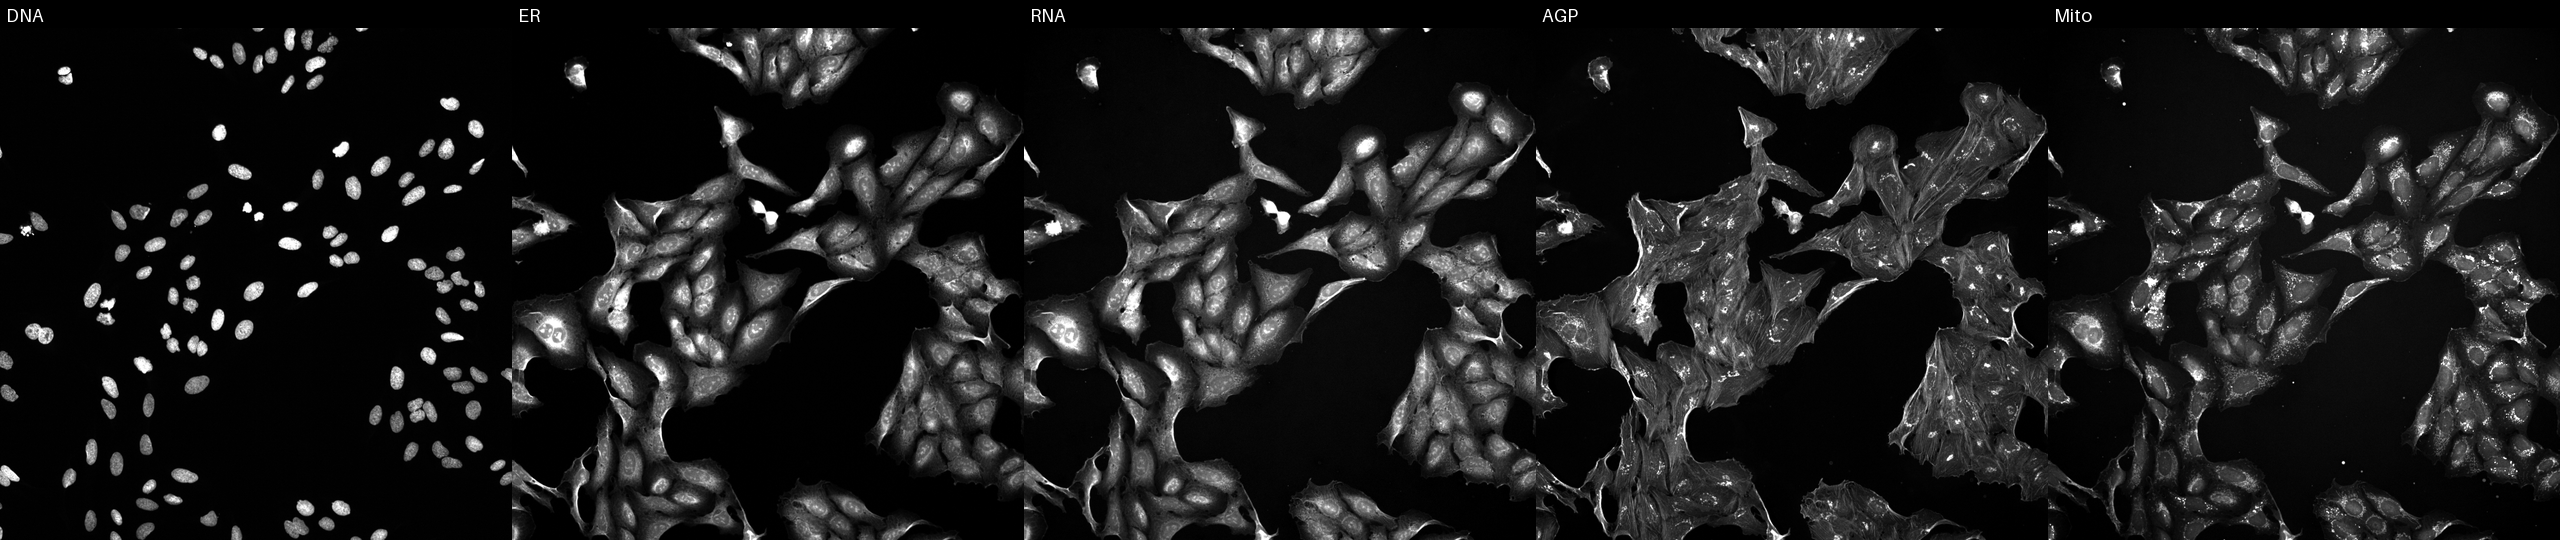
High-content fluorescence microscopy (Cell Painting). Cell line: U2OS. Perturbation: exposed to a small-molecule compound (InChIKey UTBOEBCWXGDOGI-UHFFFAOYSA-N) [SMILES: C=C(NC(=O)C(=C)NC(=O)c1csc(C2=NC3c4csc(n4)C4NC(=O)c5csc(n5)C(C(C)(O)C(C)O)NC(=O)C5CSC(=N5)C(=CC)NC(=O)C(C(C)O)NC(=O)c5csc(n5)C3(CC2)NC(=O)C(C)NC(=O)C(=C)NC(=O)C(C)NC(=O)C(C(C)CC)Nc2ccc3c(c2O)NC(=CC3C(C)O)C(=O)OC4C)n1)C(N)=O] (JUMP id JCP2022_091373). From left to right: Hoechst 33342, concanavalin A, SYTO 14, phalloidin and WGA, MitoTracker.